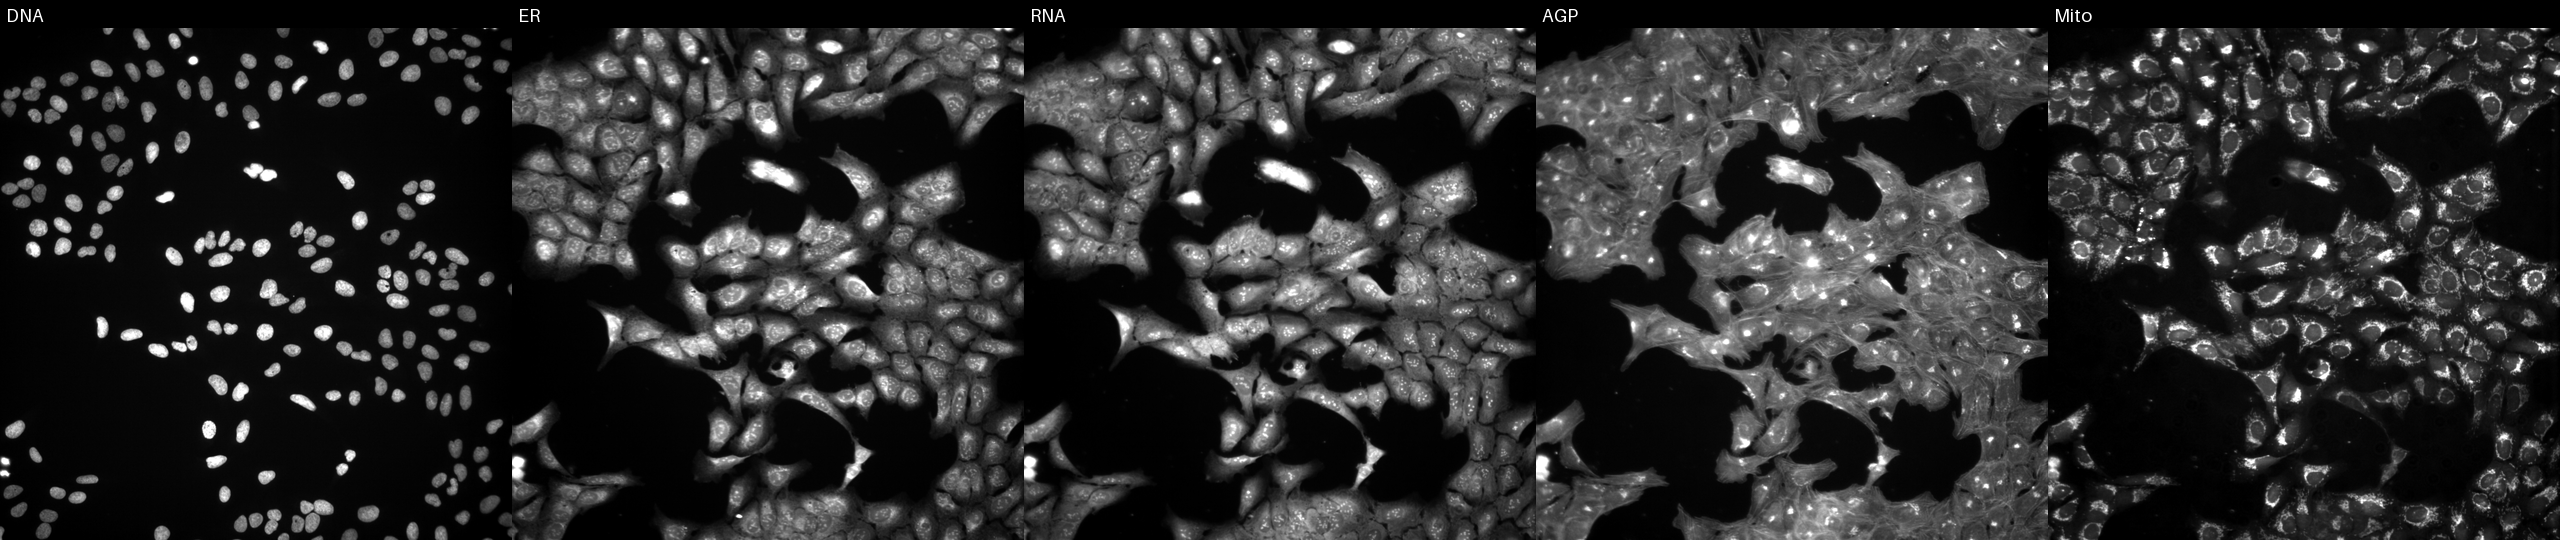
This image strip shows the five Cell Painting channels for a single field of U2OS cells treated with DMSO vehicle only (negative control). The five panels, left to right, show DNA (nuclei); ER (endoplasmic reticulum); RNA (nucleoli and cytoplasmic RNA); AGP (actin cytoskeleton, Golgi, and plasma membrane); Mito (mitochondria). Source 3, plate JCPQC052, well I02.